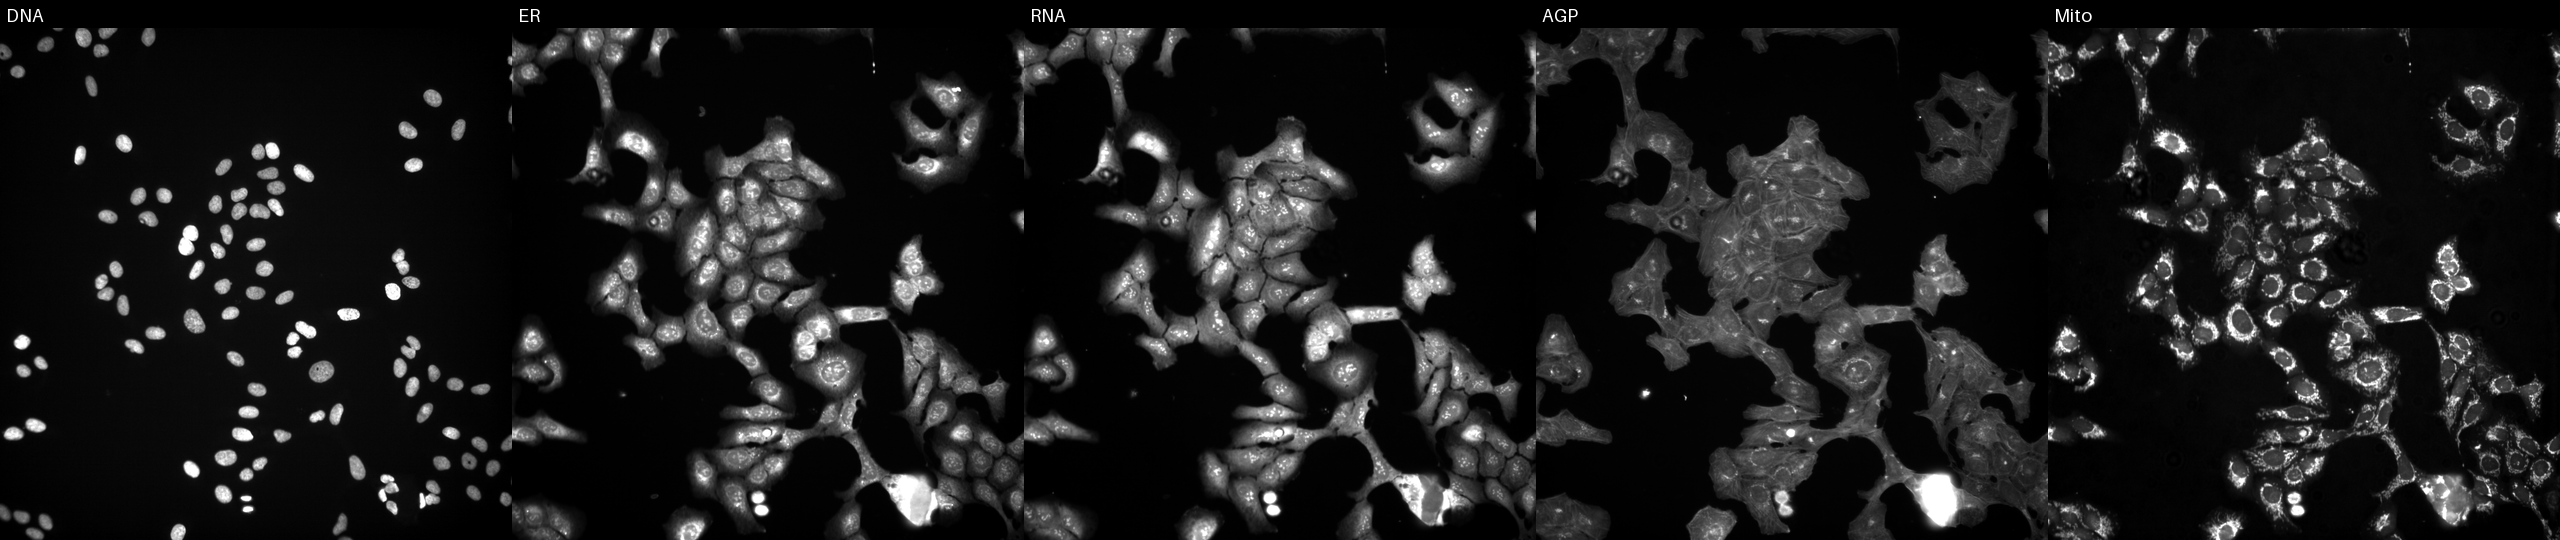
U2OS cells, Cell Painting assay, exposed to a small-molecule compound (InChIKey MXJWRABVEGLYDG-UHFFFAOYSA-N). Panels show, left to right, DNA, ER, RNA, AGP, and Mito. Each panel is percentile-stretched 16-bit fluorescence.